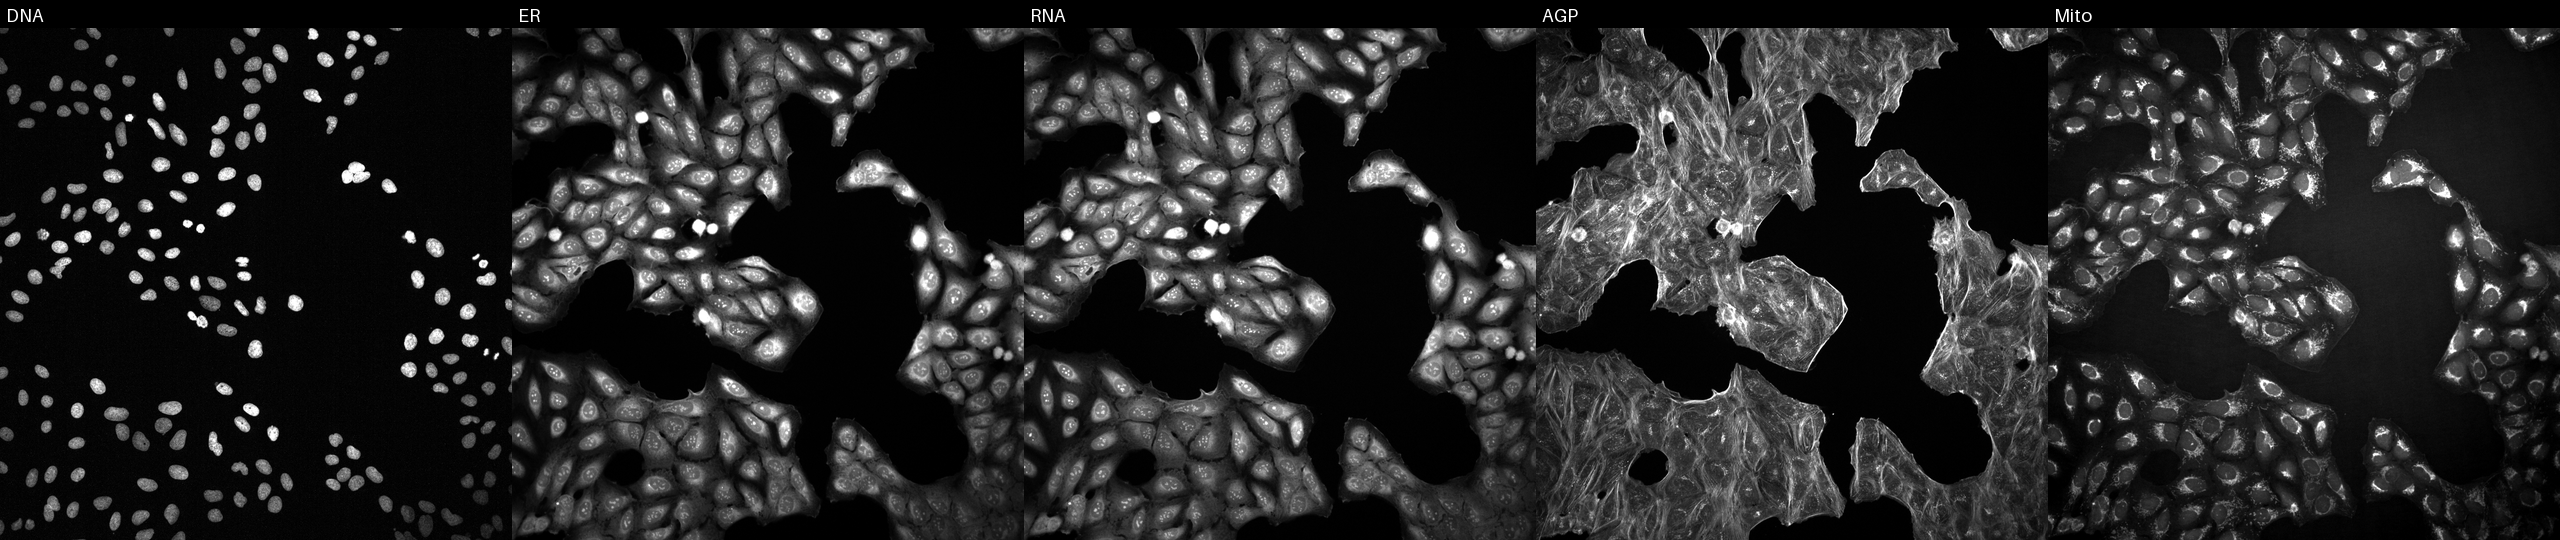
JUMP Cell Painting — COMPOUND plate. U2OS cells with an unidentified perturbation (not annotated in JUMP metadata). Panels show, left to right, DNA, ER, RNA, AGP, and Mito. Source 2, plate 1053601756, well H17.